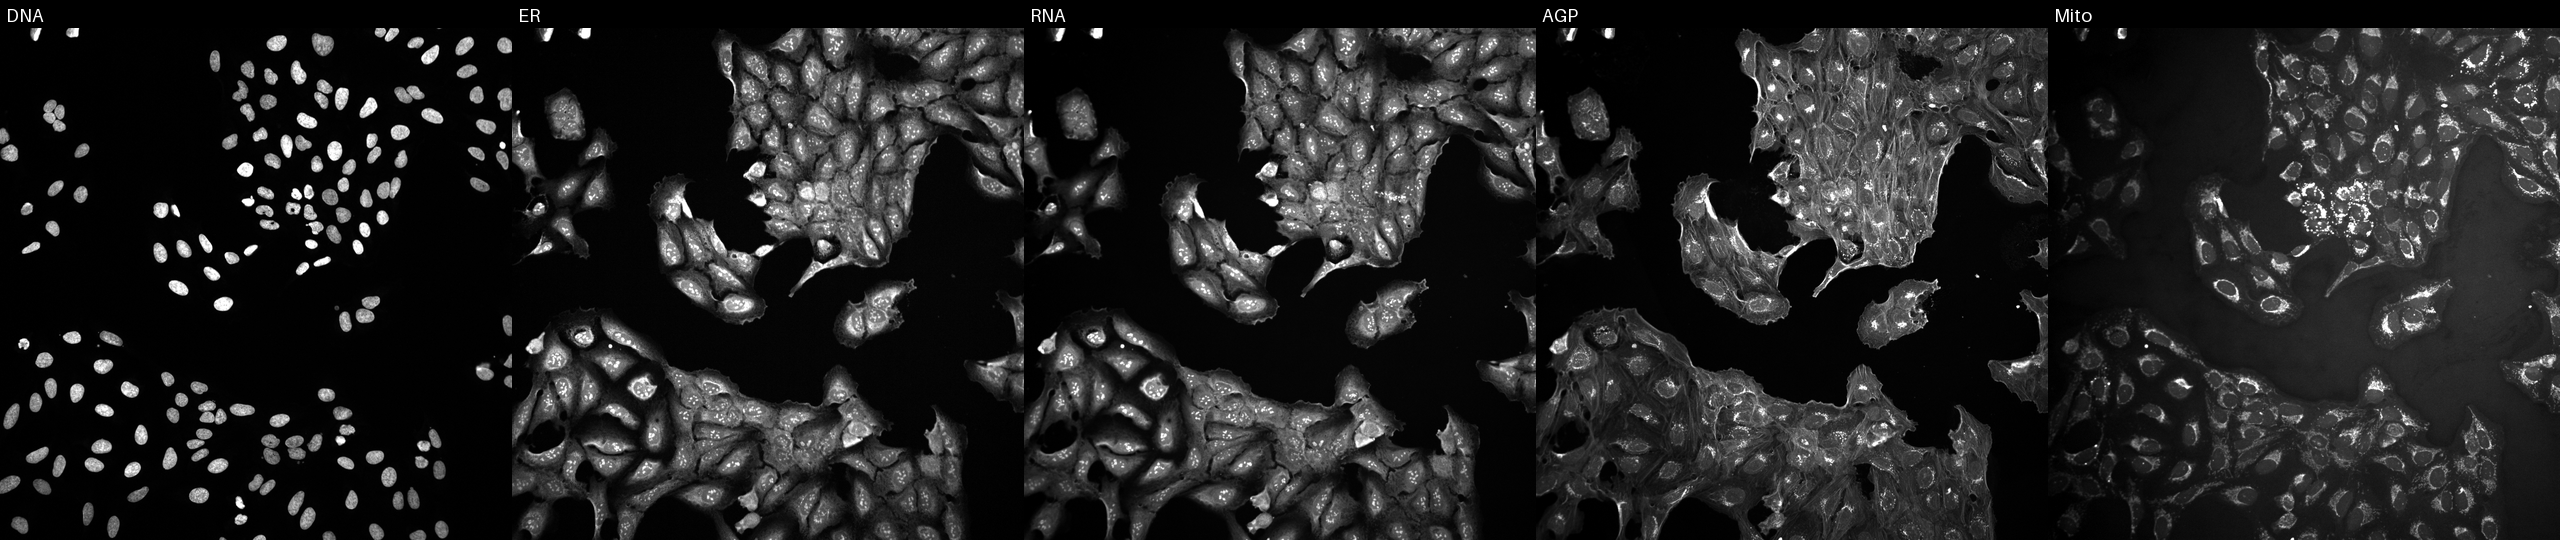
The five panels, left to right, show DNA, ER, RNA, AGP, and Mito. U2OS osteosarcoma cells perturbed with a small-molecule compound (InChIKey VOSWGIQSAYOIIQ-UHFFFAOYSA-N). Cell Painting assay, JUMP-CP dataset. Source 10, plate Dest210531-152149, well M19.